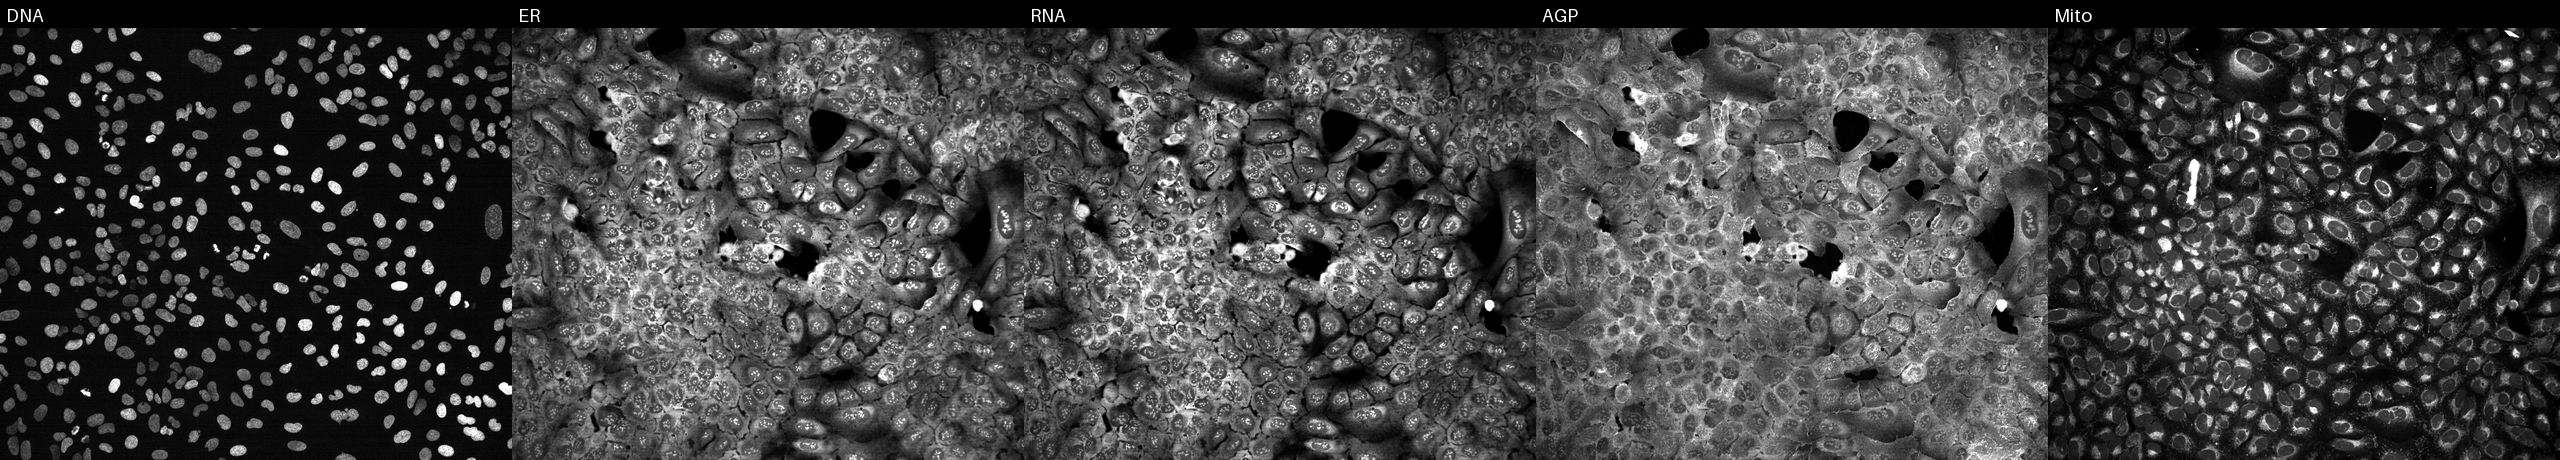
This image strip shows the five Cell Painting channels for a single field of U2OS cells CRISPR-edited to disrupt PIWIL1 (JUMP id JCP2022_805191). The five panels, left to right, show DNA (nuclei); ER (endoplasmic reticulum); RNA (nucleoli and cytoplasmic RNA); AGP (actin cytoskeleton, Golgi, and plasma membrane); Mito (mitochondria).